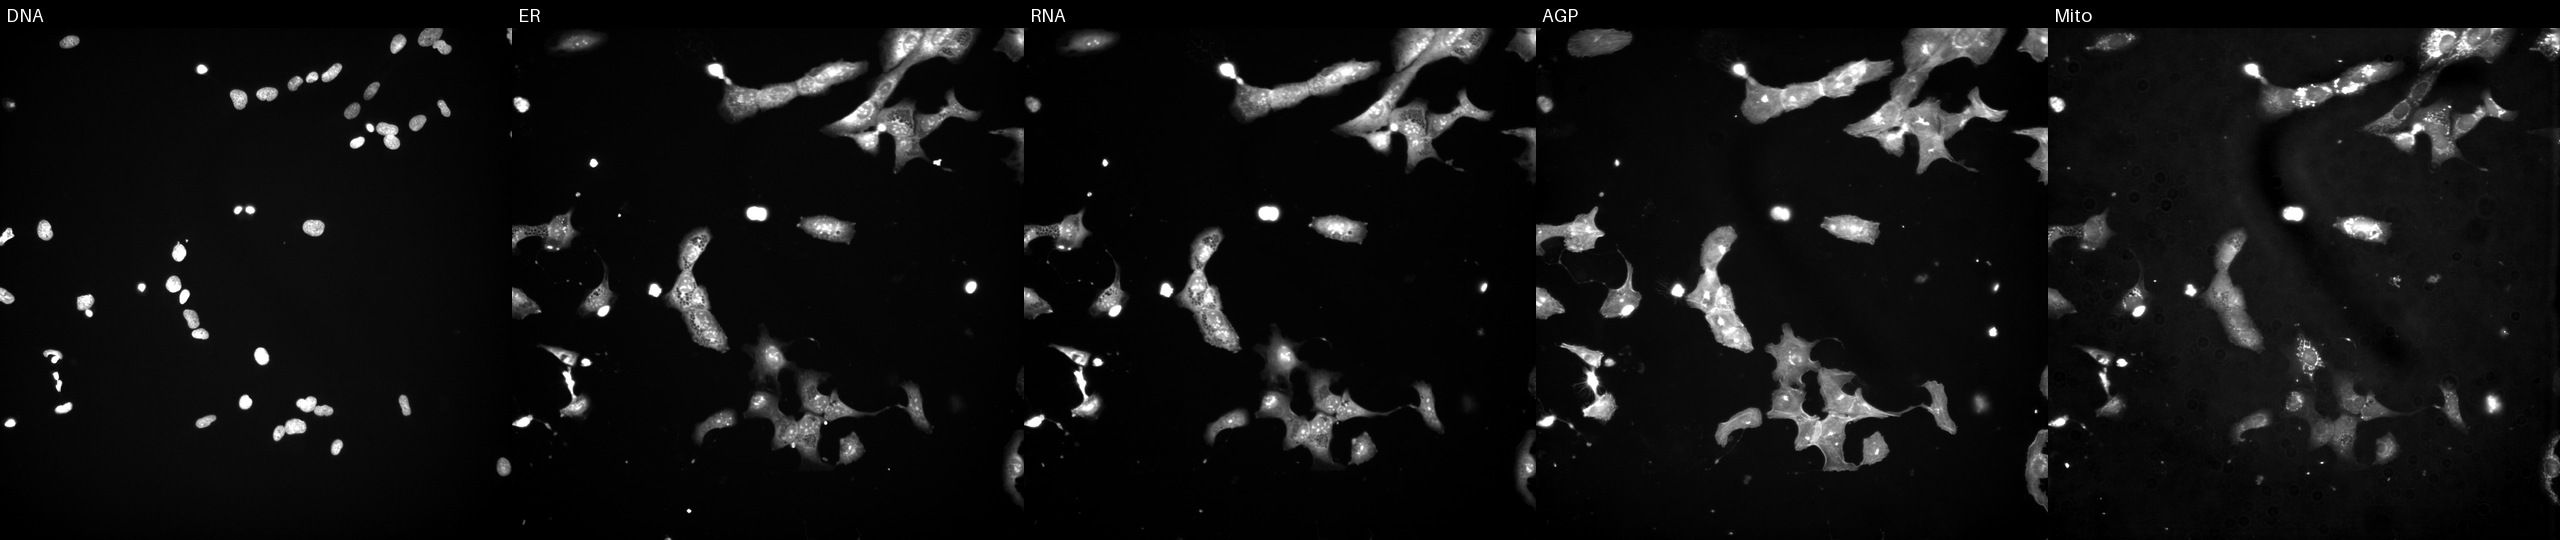
JUMP Cell Painting — TARGET2 plate. U2OS cells perturbed with a small-molecule compound (InChIKey MAASHDQFQDDECQ-UHFFFAOYSA-N). From left to right: DNA, ER, RNA, AGP, and Mito.